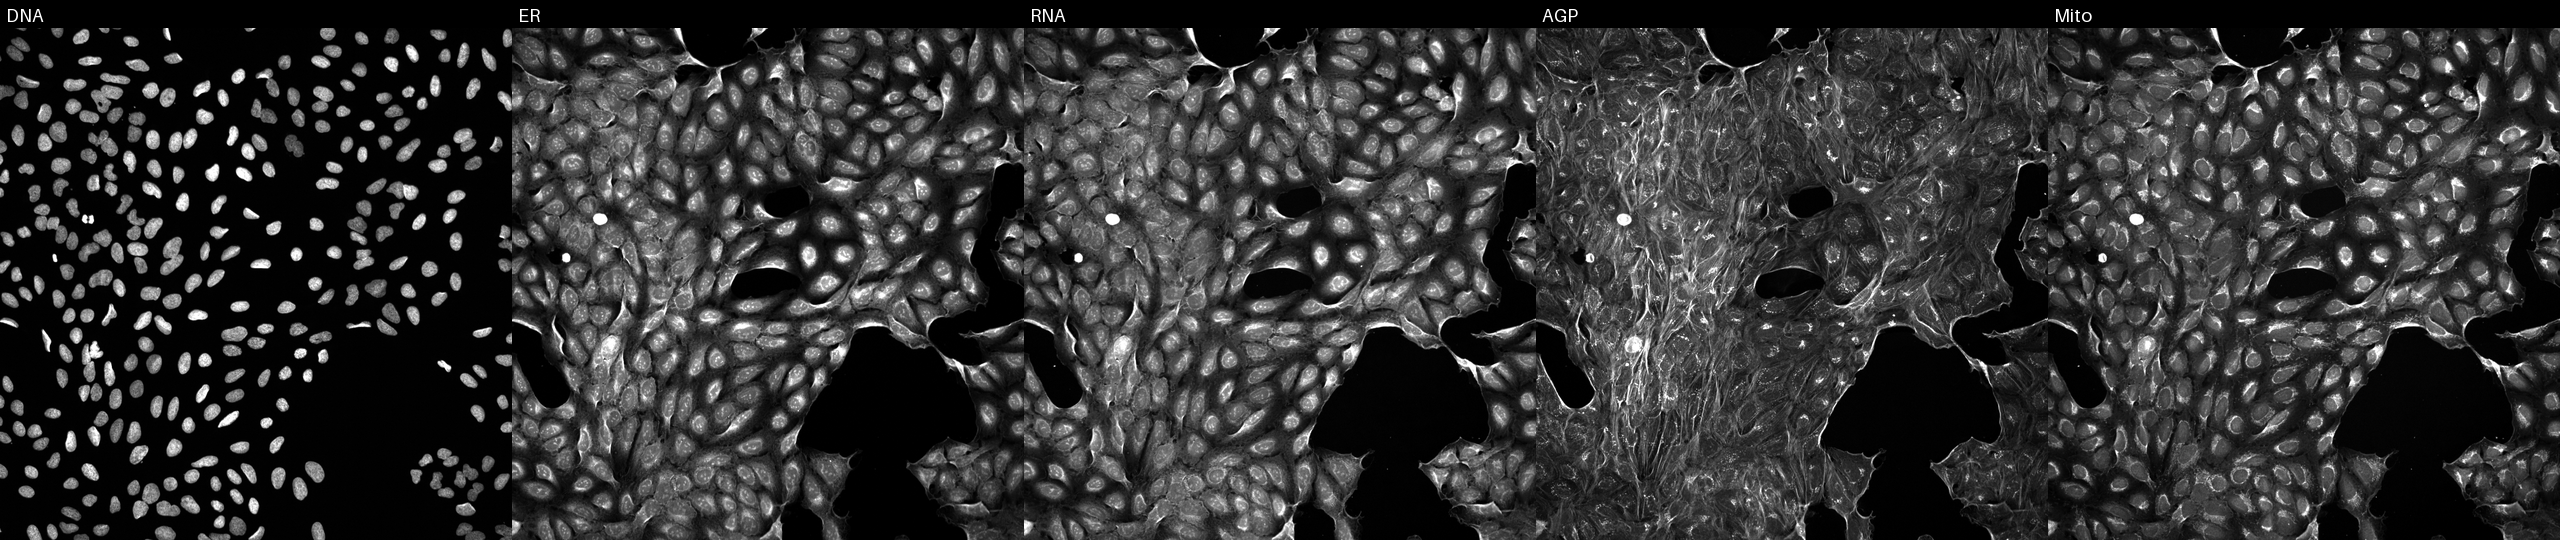
U2OS cells, Cell Painting assay, perturbed with a small-molecule compound (JUMP id JCP2022_099842). Channels (left→right): Hoechst 33342, concanavalin A, SYTO 14, phalloidin and WGA, MitoTracker. Each panel is percentile-stretched 16-bit fluorescence.